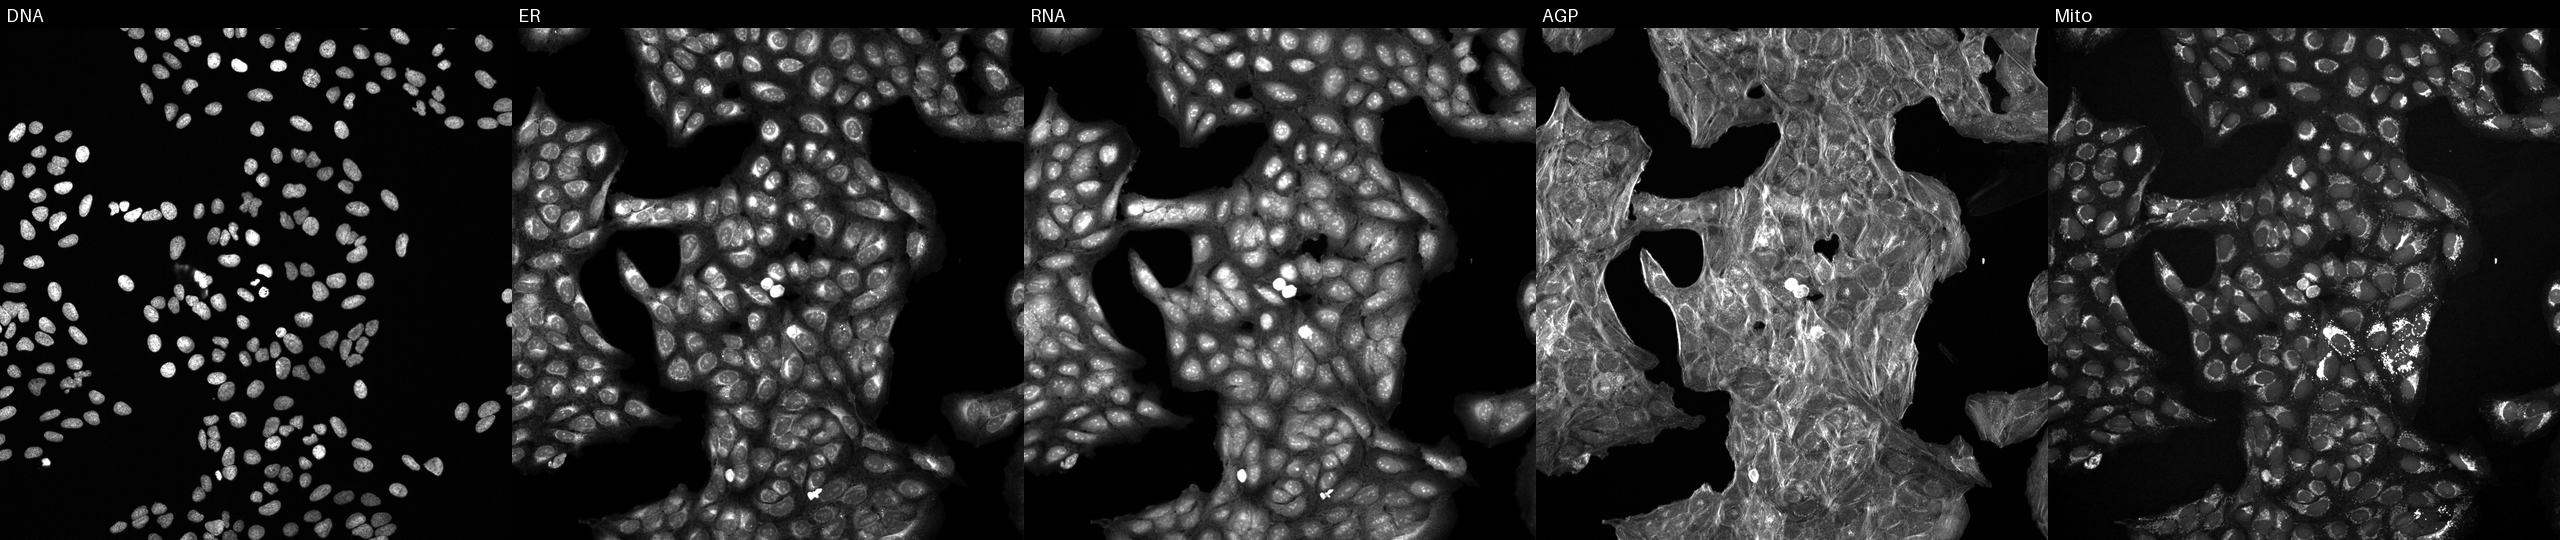
High-content fluorescence microscopy (Cell Painting). Cell line: U2OS. Perturbation: treated with a small-molecule compound (InChIKey JTWOHQKRPUVSQW-UHFFFAOYSA-N). From left to right: Hoechst 33342, concanavalin A, SYTO 14, phalloidin and WGA, MitoTracker.